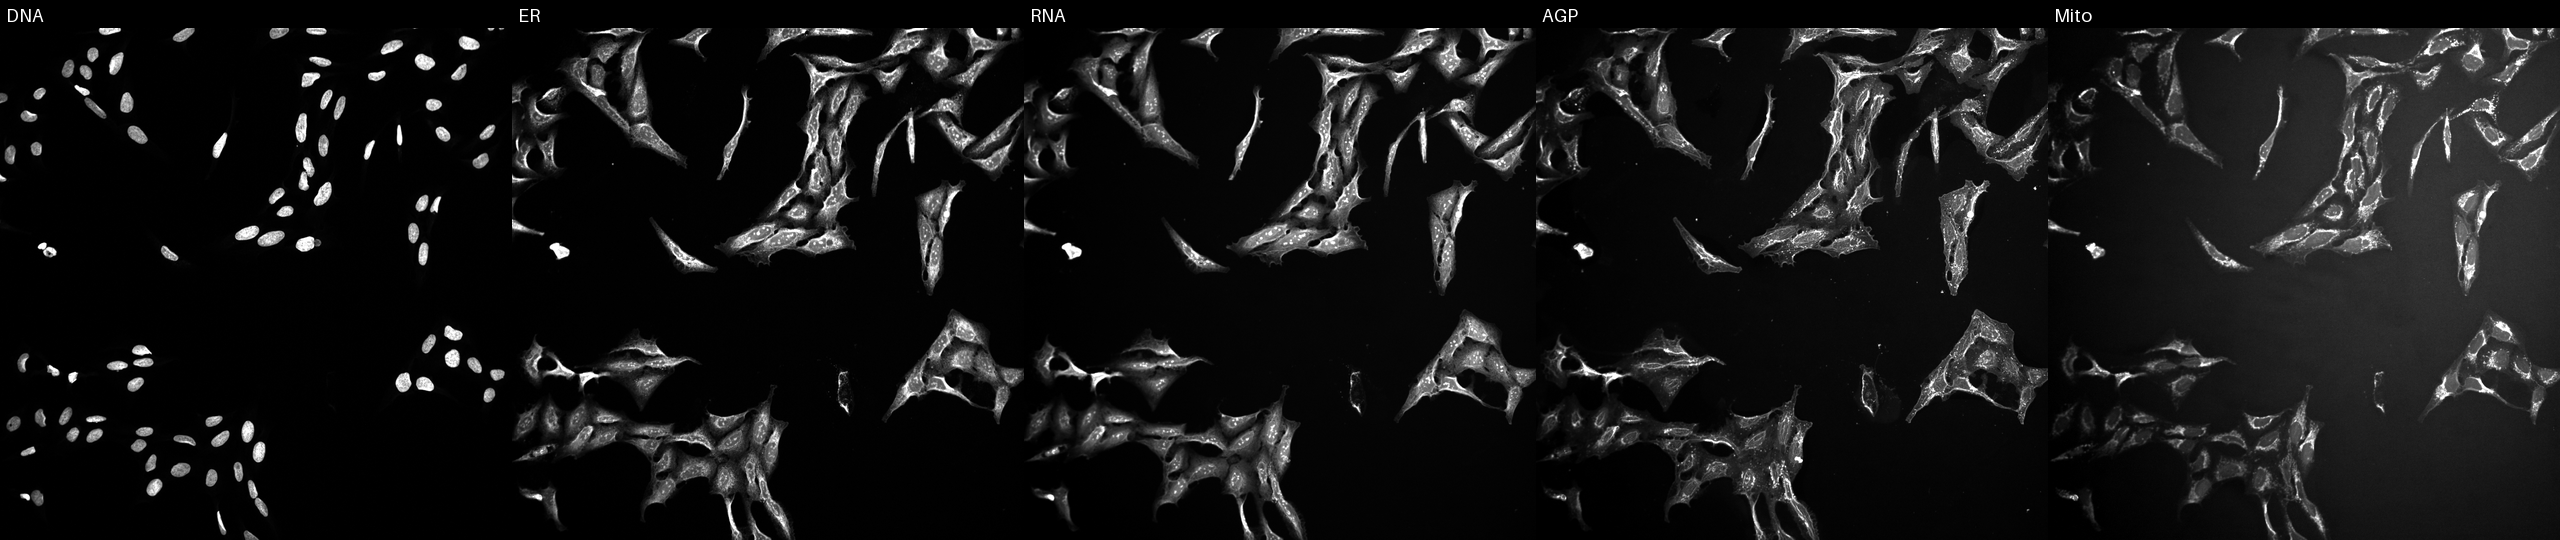
This image strip shows the five Cell Painting channels for a single field of U2OS cells treated with a small-molecule compound. The five panels, left to right, show Hoechst 33342, concanavalin A, SYTO 14, phalloidin and WGA, MitoTracker.